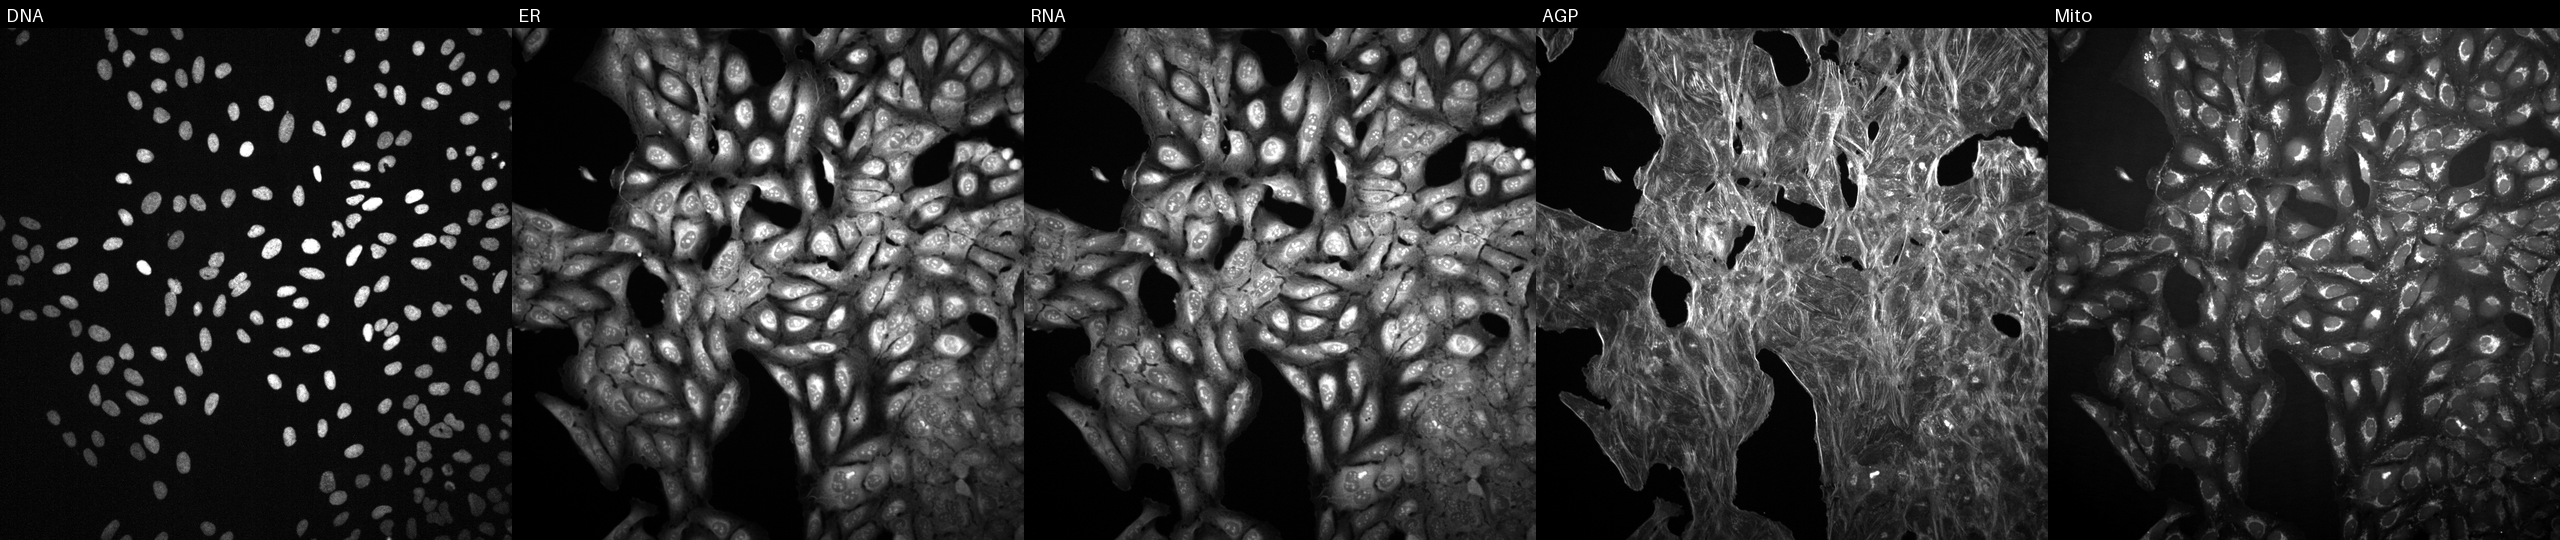
High-content fluorescence microscopy (Cell Painting). Cell line: U2OS. Perturbation: exposed to DMSO alone as a negative control (JUMP id JCP2022_033924). Channels (left→right): DNA, ER, RNA, AGP, and Mito.